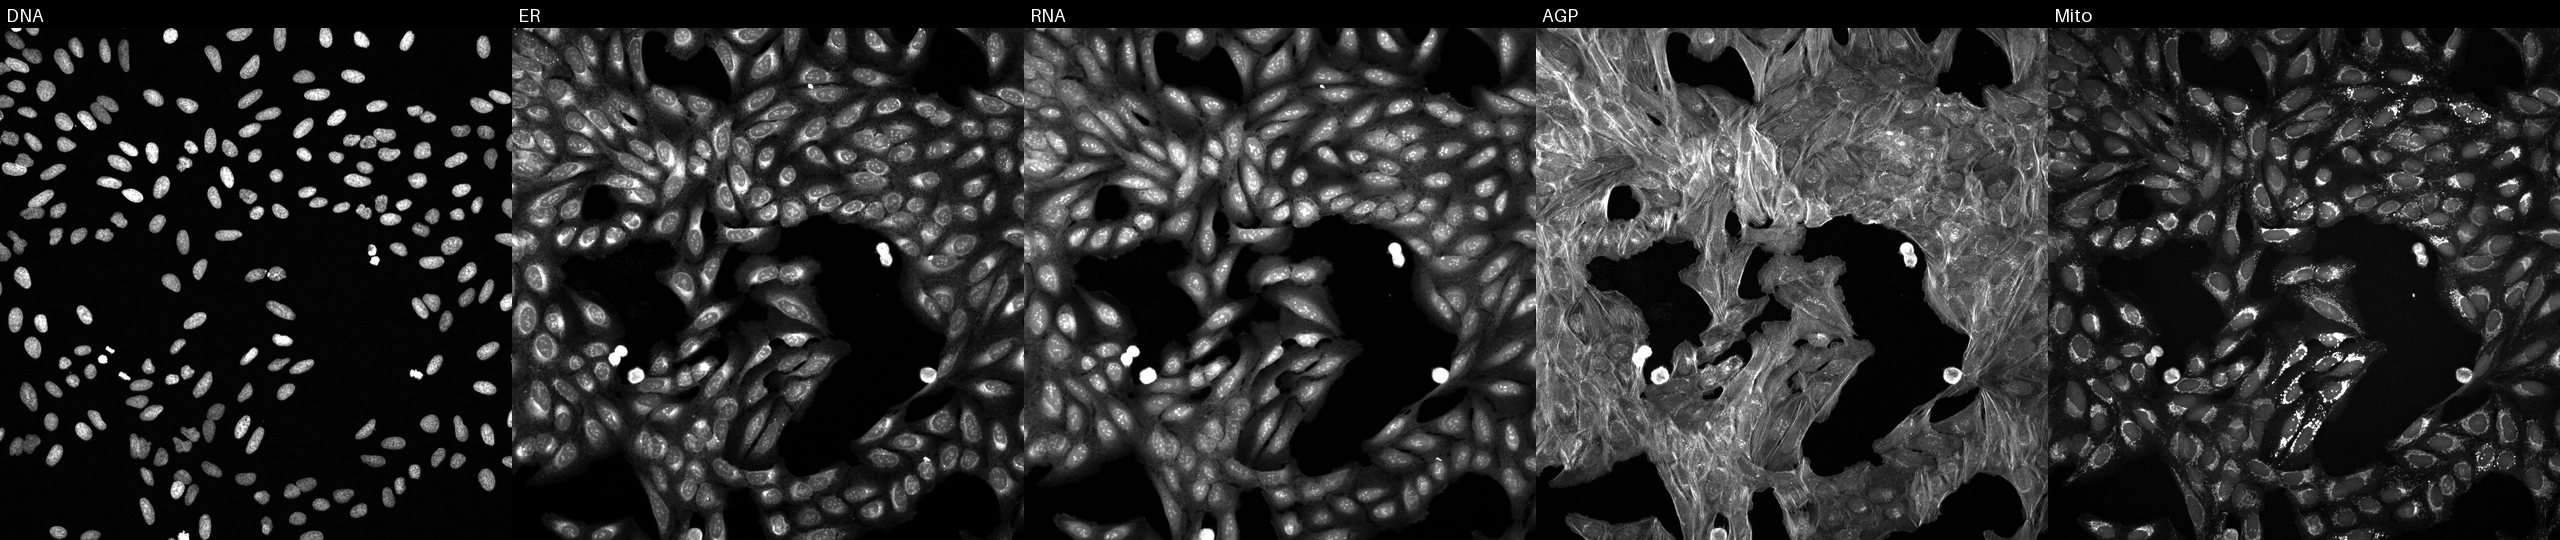
High-content fluorescence microscopy (Cell Painting). Cell line: U2OS. Perturbation: exposed to a small-molecule compound. From left to right: Hoechst 33342, concanavalin A, SYTO 14, phalloidin and WGA, MitoTracker.